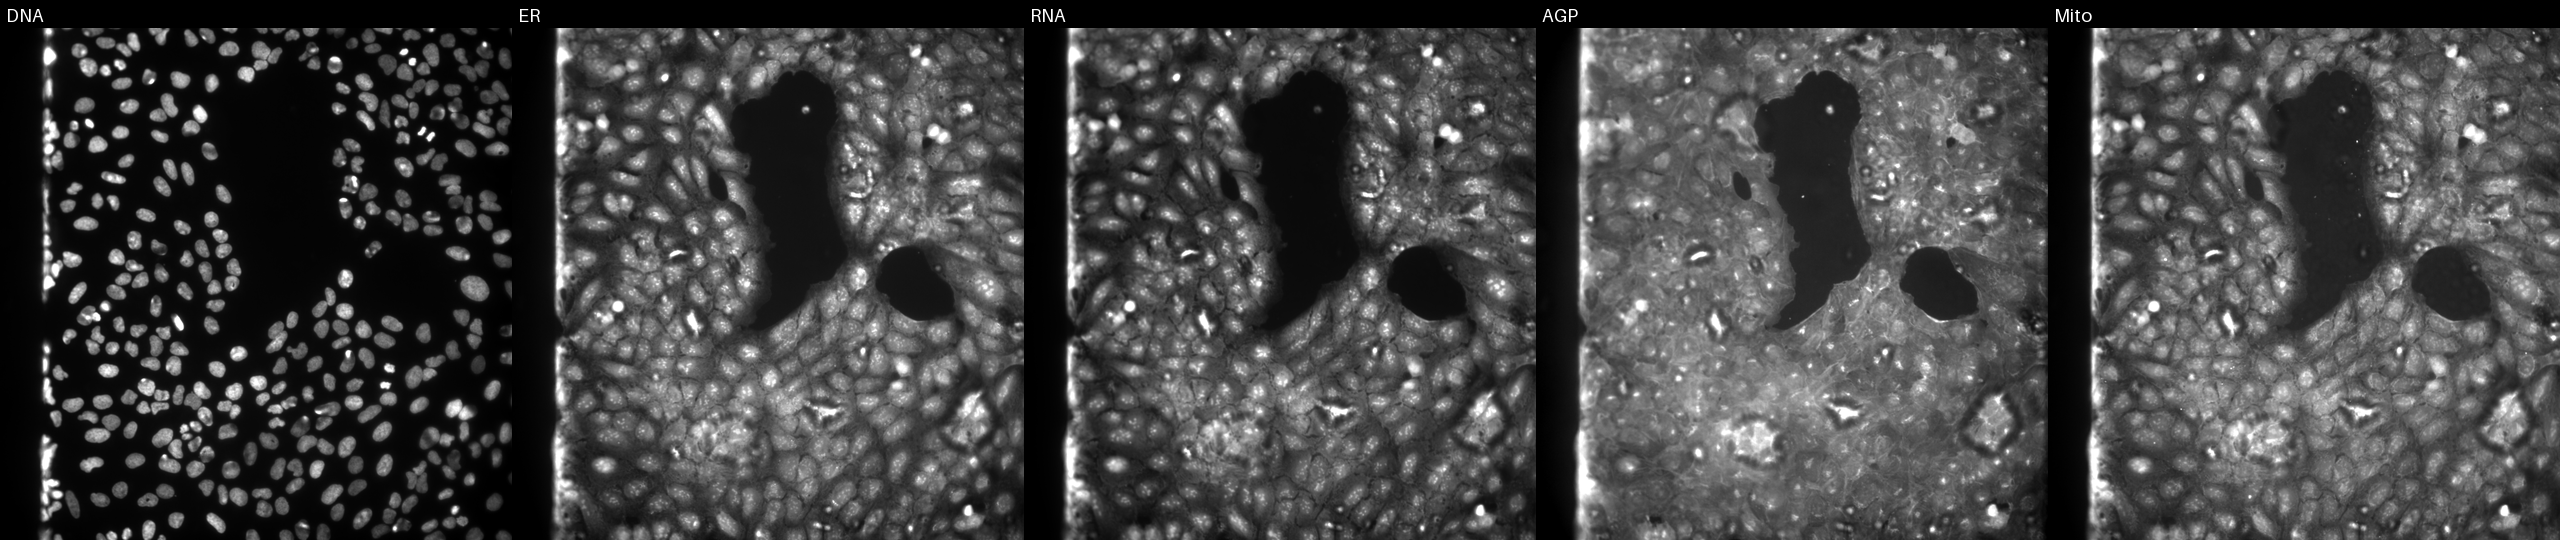
This image strip shows the five Cell Painting channels for a single field of U2OS cells exposed to a small-molecule compound (InChIKey OWGPGVCFGYYWGB-UHFFFAOYSA-N) [SMILES: Cn1c(=O)c2c(ncn2Cc2ccc(Cl)cc2)n(C)c1=O]. Panels show, left to right, Hoechst 33342, concanavalin A, SYTO 14, phalloidin and WGA, MitoTracker. Source 9, plate GR00003382, well D03.